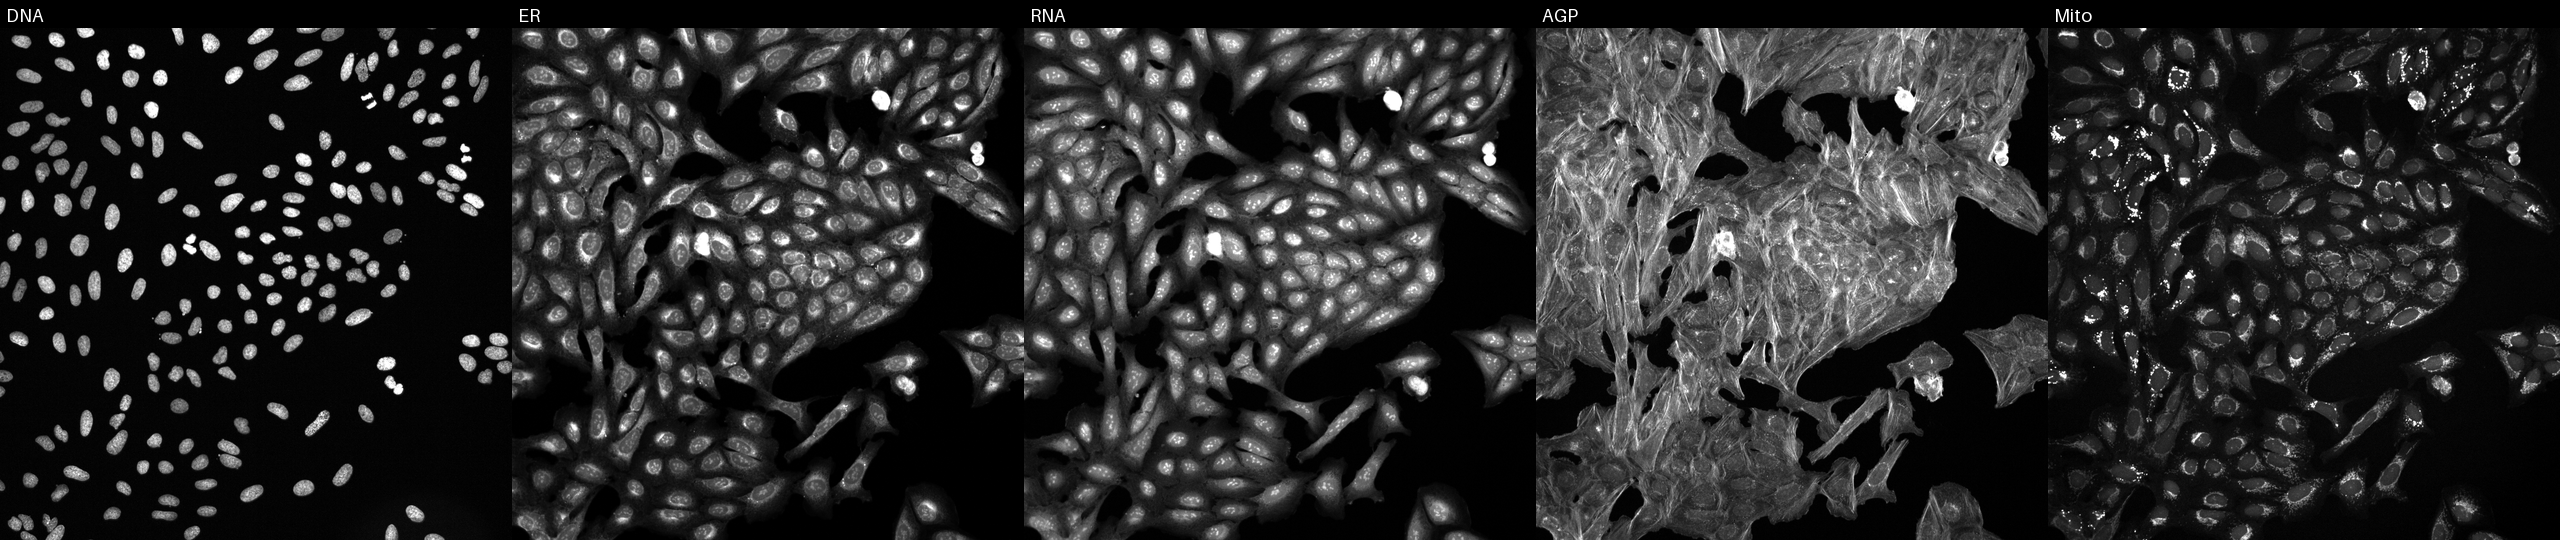
U2OS cells, Cell Painting assay, treated with a small-molecule compound (InChIKey XEYBRNLFEZDVAW-UHFFFAOYSA-N) (JUMP id JCP2022_103217). From left to right: DNA, ER, RNA, AGP, and Mito. Each panel is percentile-stretched 16-bit fluorescence.